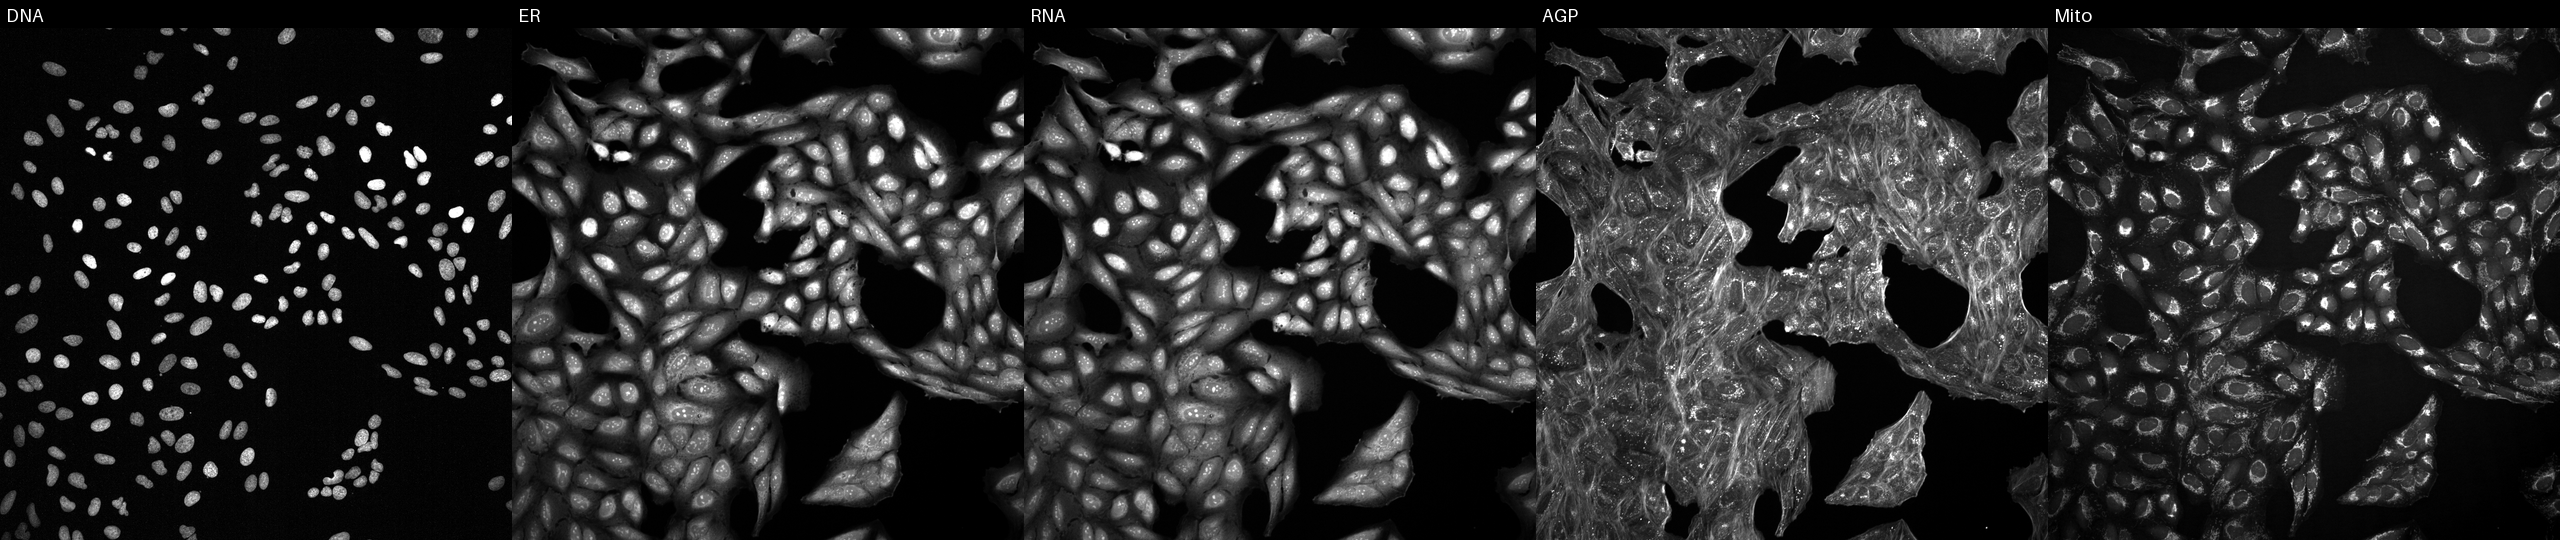
High-content fluorescence microscopy (Cell Painting). Cell line: U2OS. Perturbation: exposed to a small-molecule compound (InChIKey WTNXYCBWCYPVGU-UHFFFAOYSA-N). From left to right: DNA (nuclei); ER (endoplasmic reticulum); RNA (nucleoli and cytoplasmic RNA); AGP (actin cytoskeleton, Golgi, and plasma membrane); Mito (mitochondria).